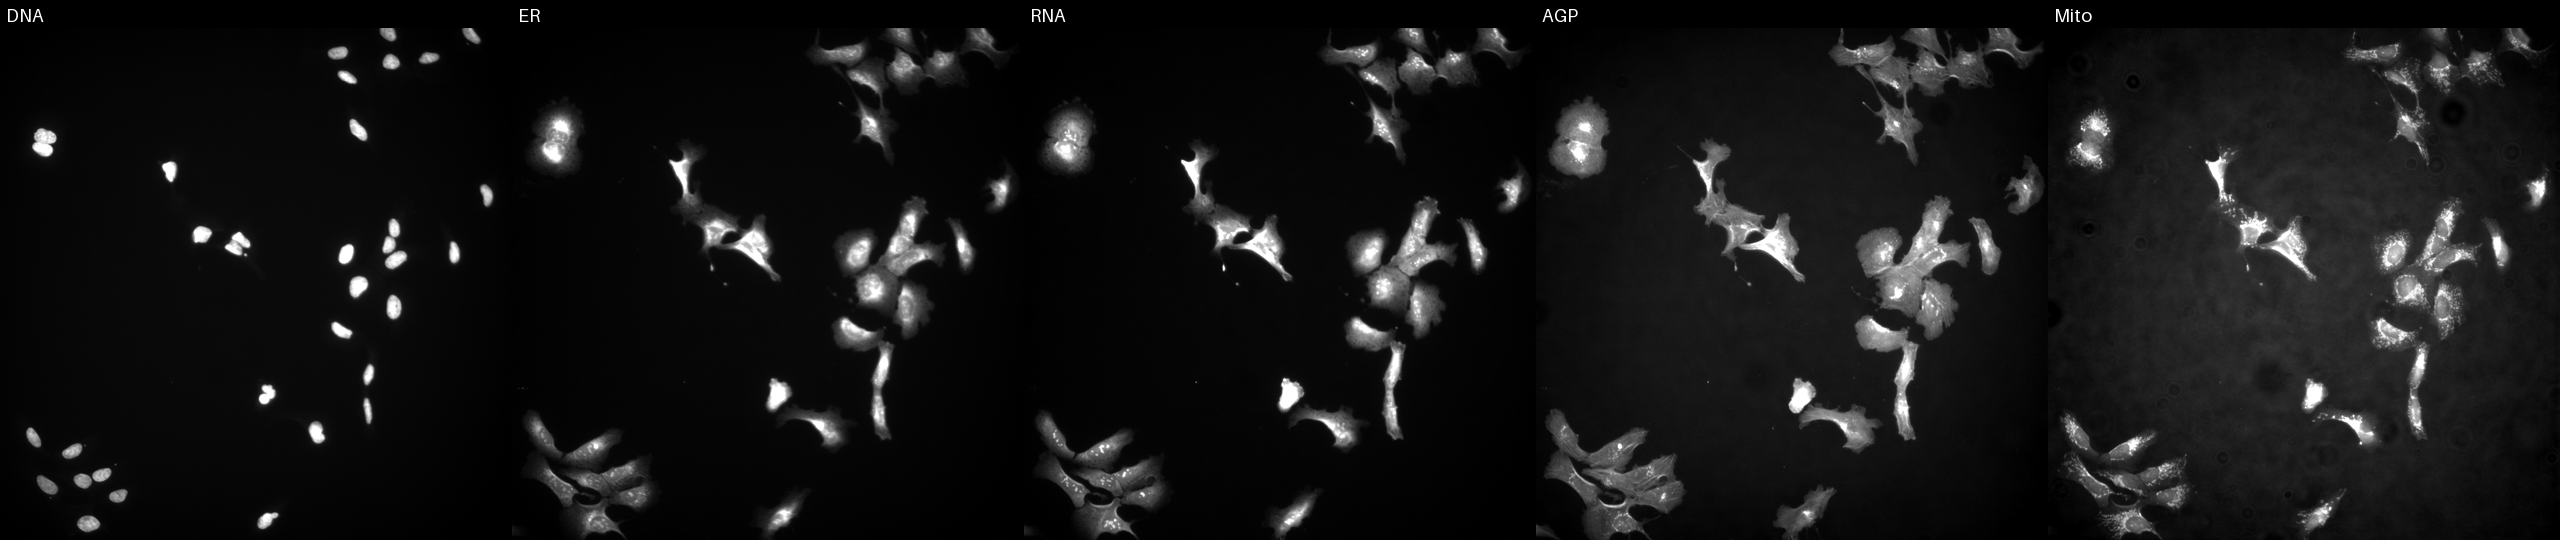
Five-channel Cell Painting image of U2OS cells expressing eGFP (ORF positive control) (JUMP id JCP2022_915132). Panels show, left to right, DNA, ER, RNA, AGP, and Mito.